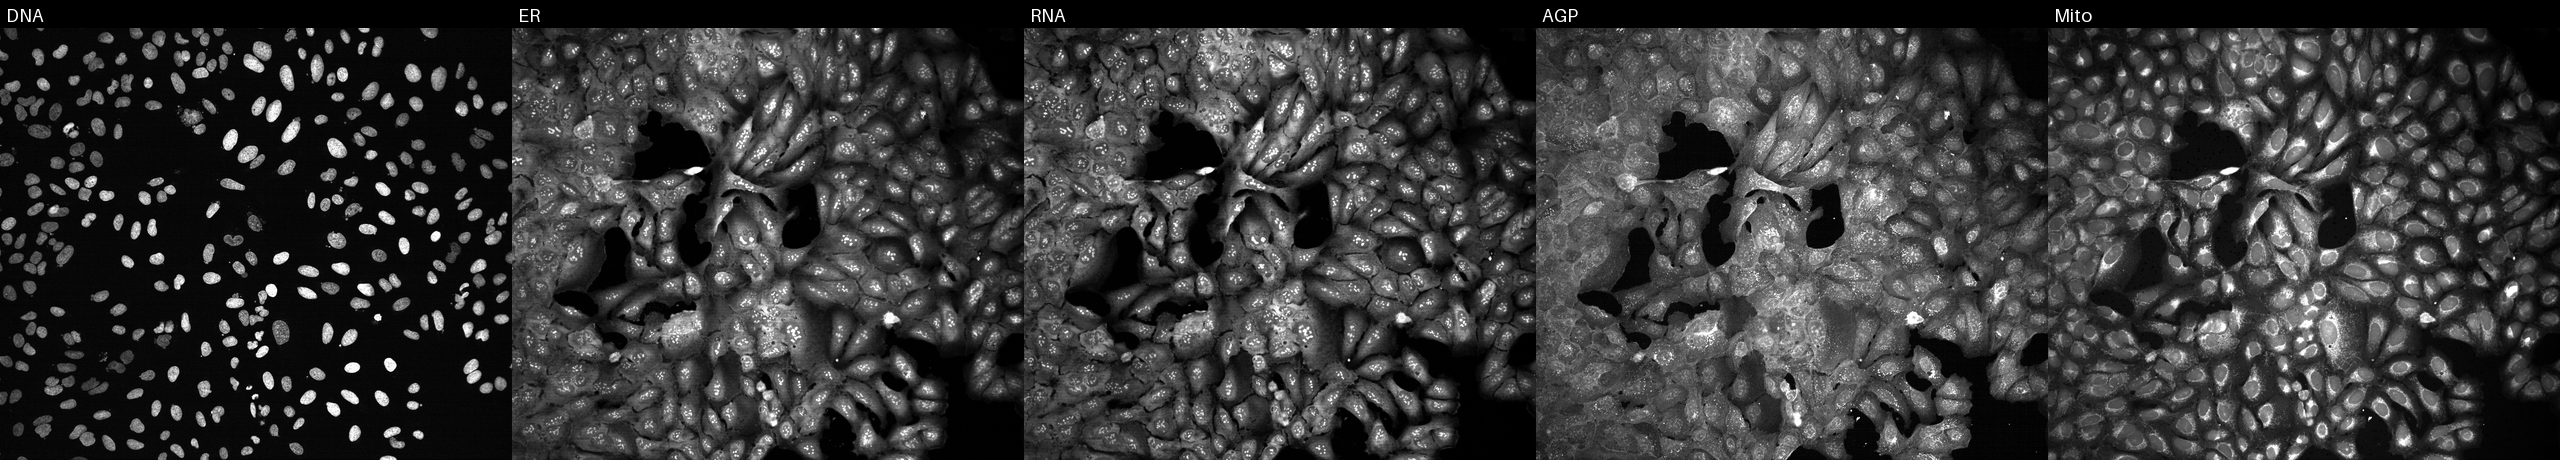
JUMP Cell Painting — CRISPR plate. U2OS cells with GJA4 knocked out by CRISPR. The five panels, left to right, show DNA, ER, RNA, AGP, and Mito.